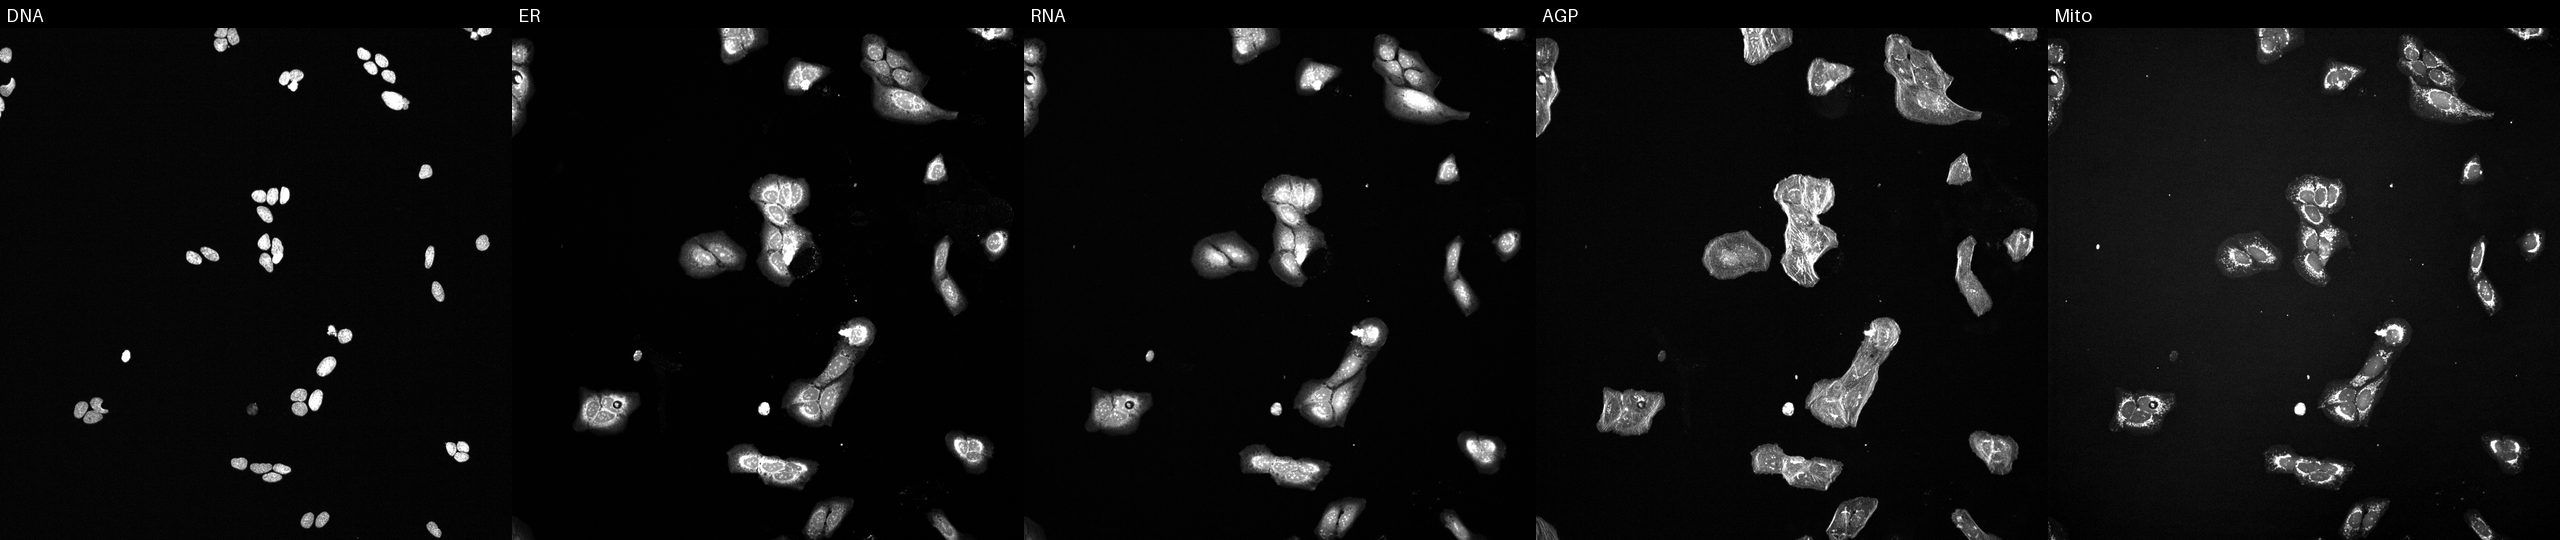
Five-channel Cell Painting image of U2OS cells treated with a small-molecule compound [SMILES: N=c1[nH]cnc2c1c(-c1cnc3[nH]ccc3c1)nn2C1CCCC1]. Channels (left→right): DNA (nuclei); ER (endoplasmic reticulum); RNA (nucleoli and cytoplasmic RNA); AGP (actin cytoskeleton, Golgi, and plasma membrane); Mito (mitochondria).